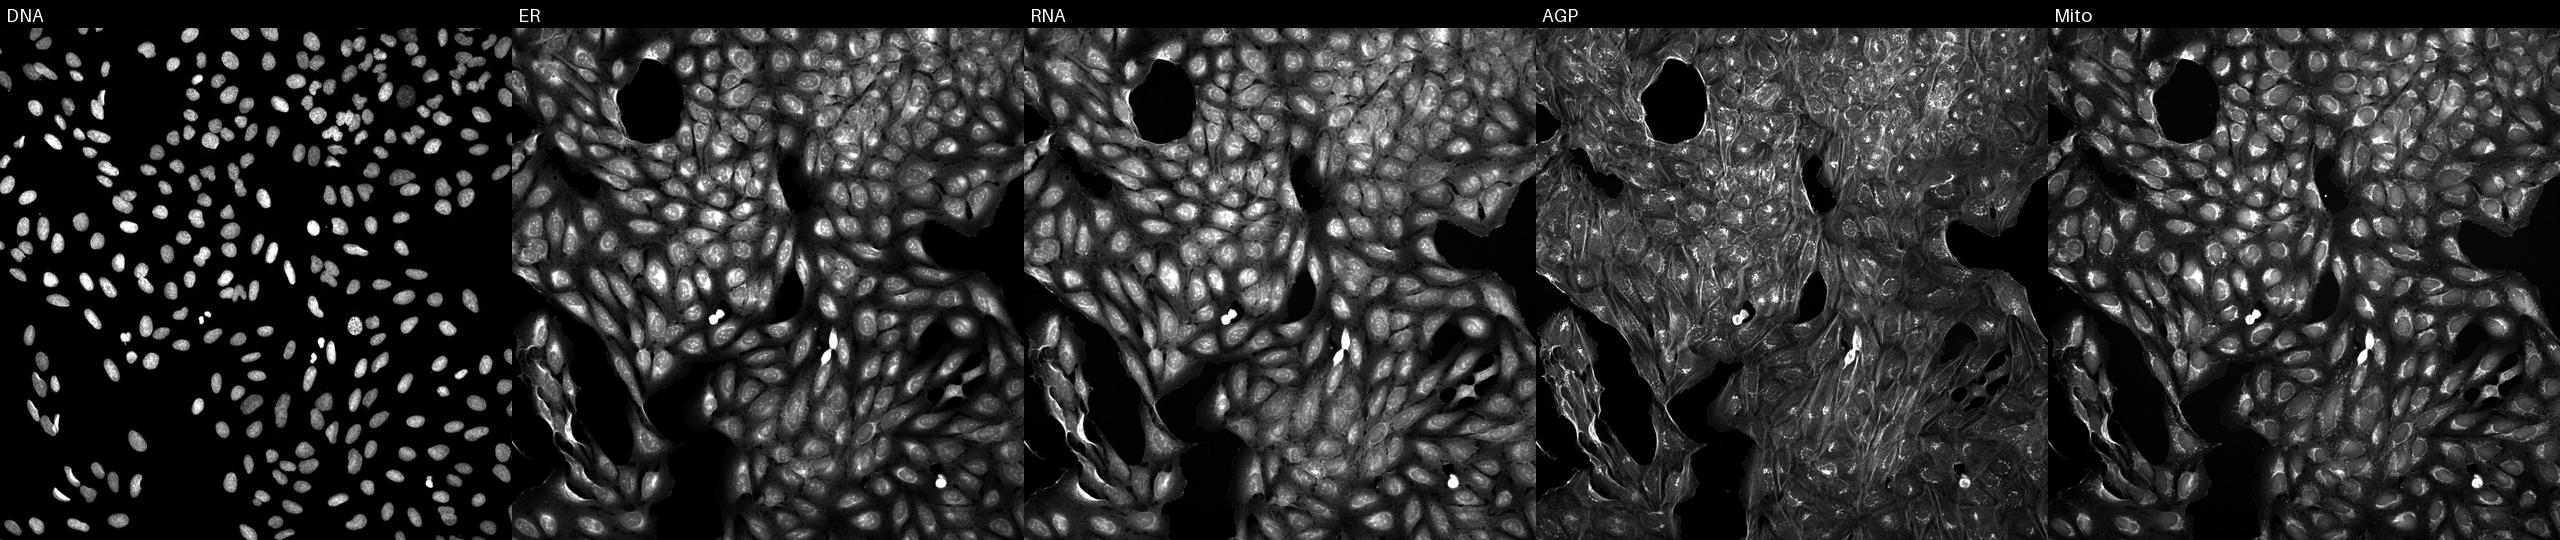
JUMP Cell Painting — COMPOUND plate. U2OS cells treated with quinidine (positive-control compound). From left to right: Hoechst 33342, concanavalin A, SYTO 14, phalloidin and WGA, MitoTracker.